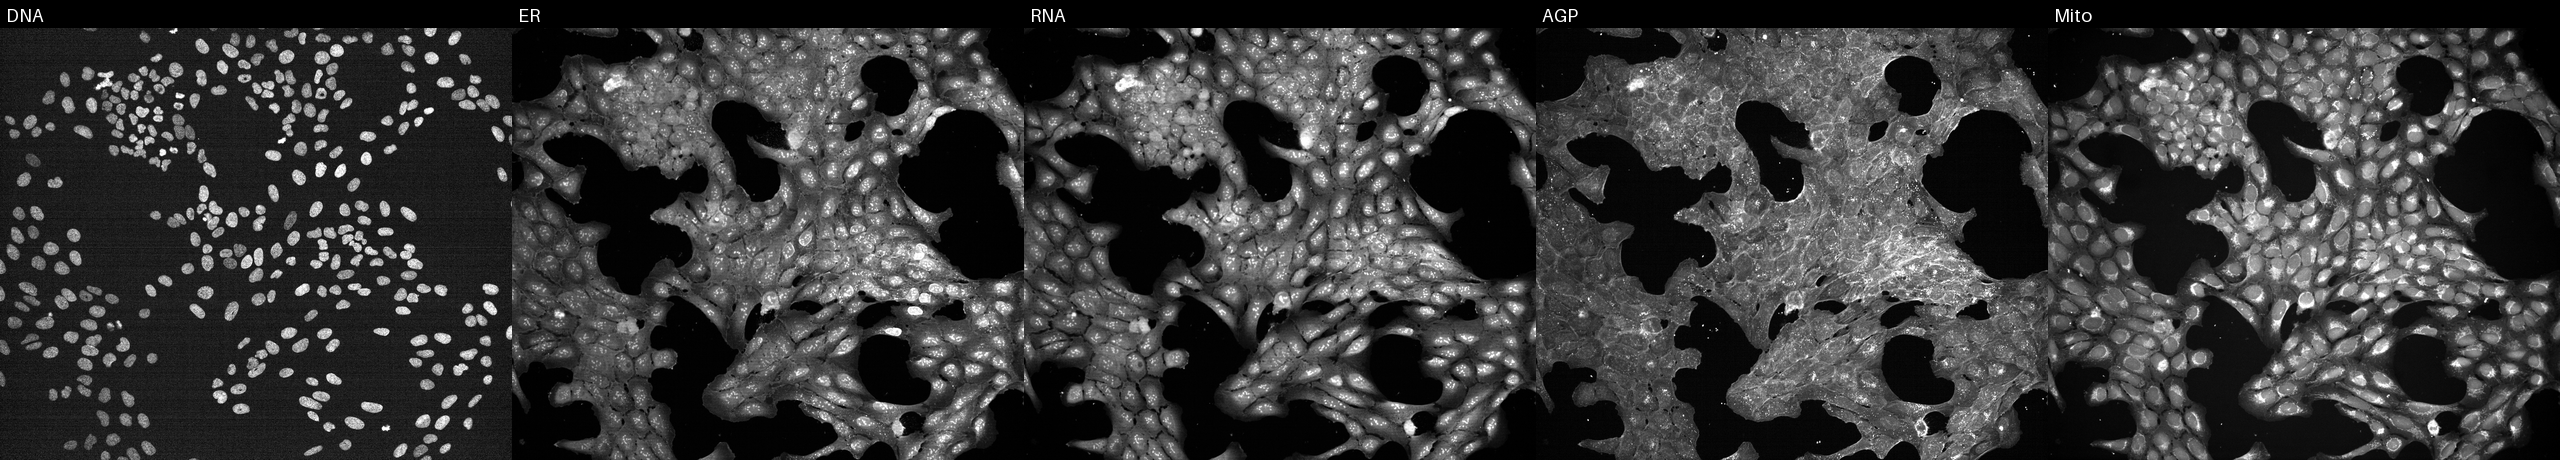
JUMP Cell Painting — TARGET2 plate. U2OS cells perturbed with a small-molecule compound (InChIKey TXZPMHLMPKIUGK-UHFFFAOYSA-N). The five panels, left to right, show DNA, ER, RNA, AGP, and Mito.